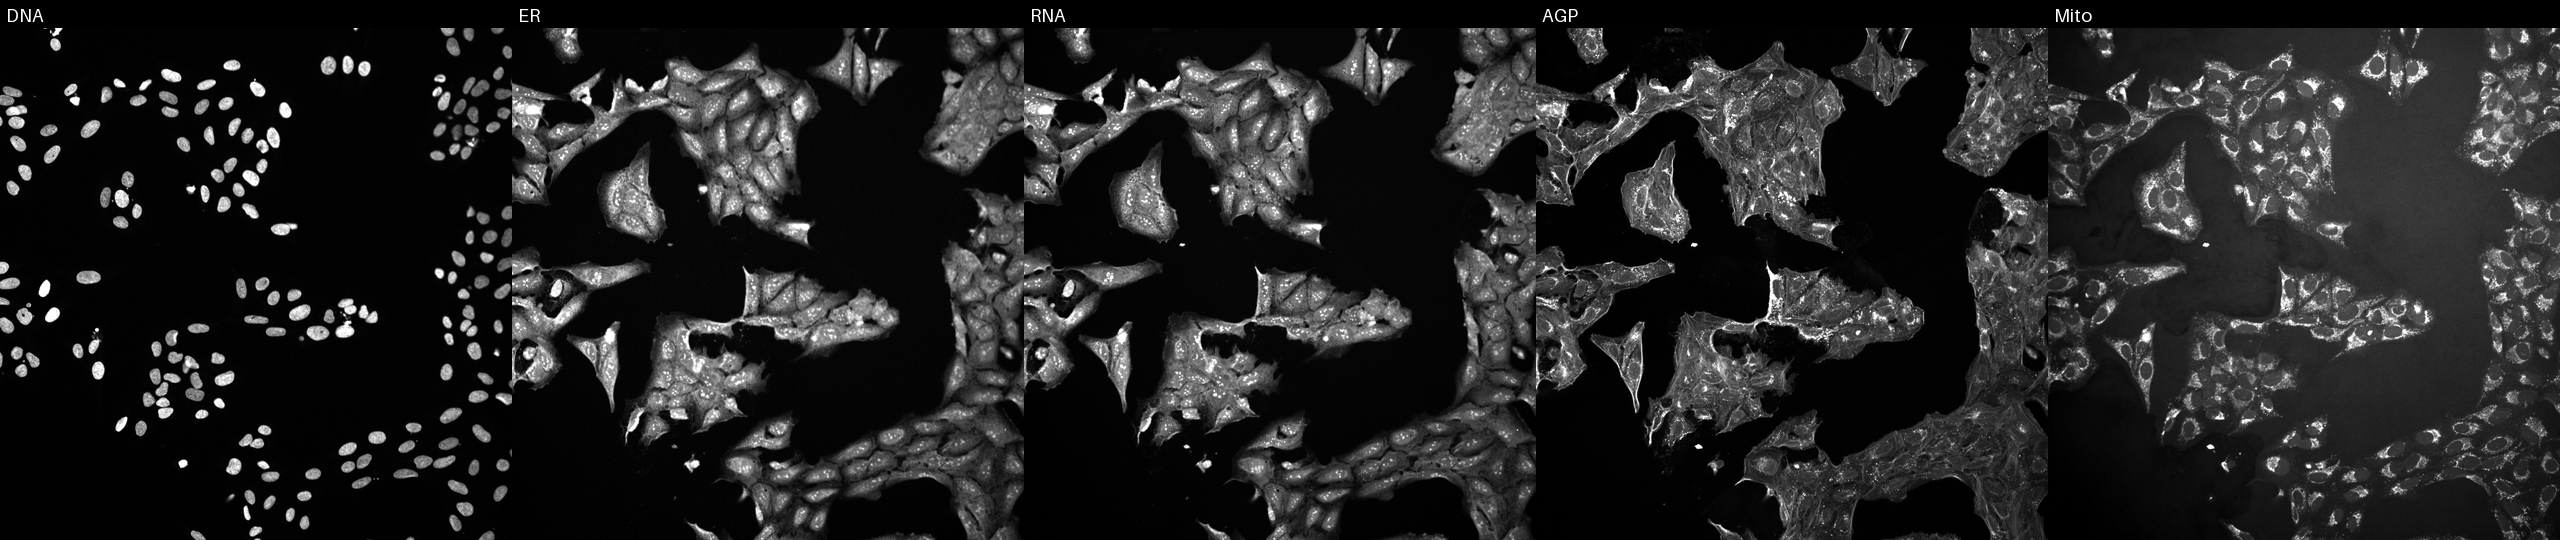
High-content fluorescence microscopy (Cell Painting). Cell line: U2OS. Perturbation: treated with a small-molecule compound (InChIKey OKRLNHDQCLZHNB-UHFFFAOYSA-N) (JUMP id JCP2022_064417). From left to right: Hoechst 33342, concanavalin A, SYTO 14, phalloidin and WGA, MitoTracker. Source 10, plate Dest210531-152149, well D13.